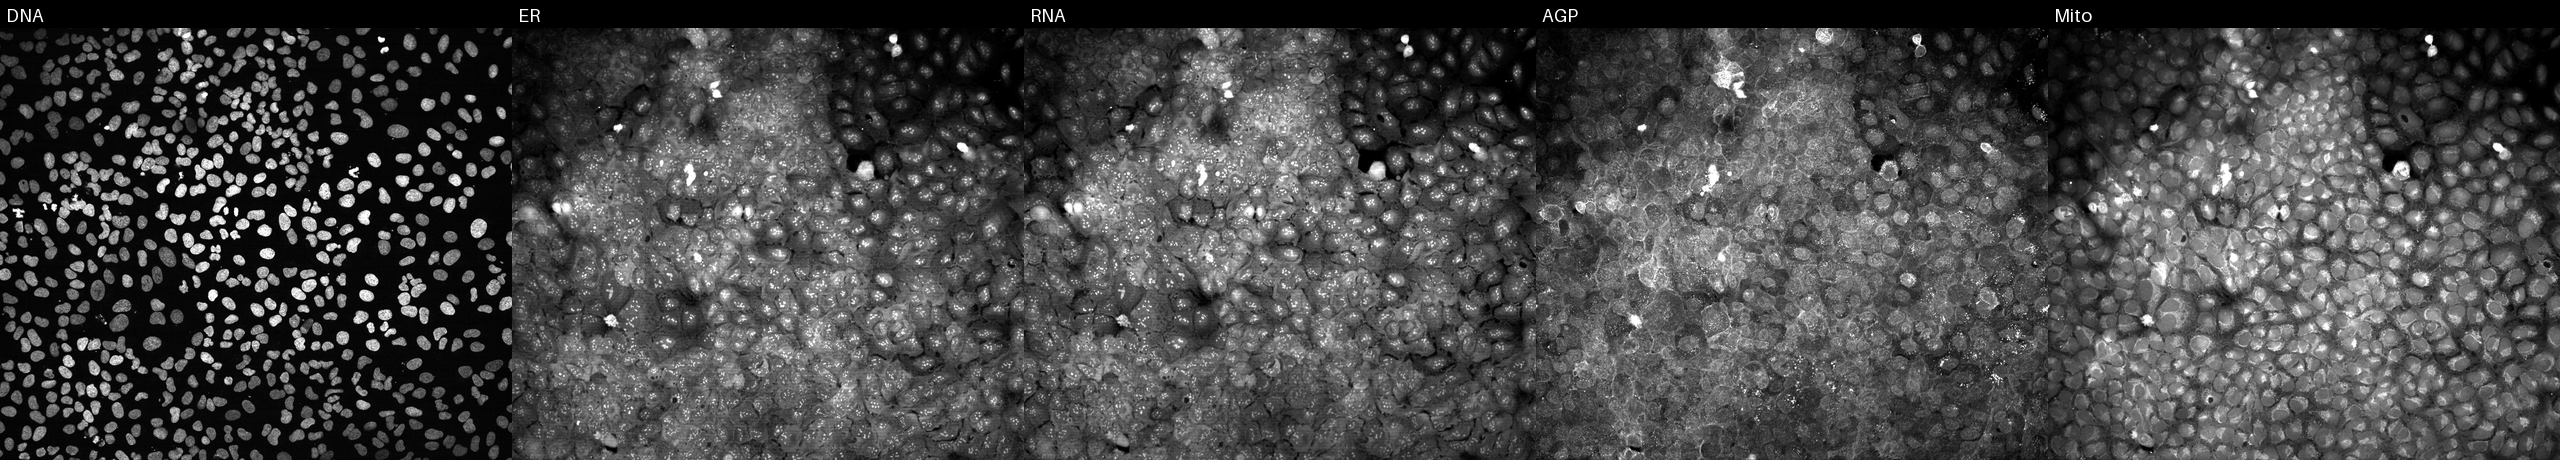
U2OS cells, Cell Painting assay, following CRISPR knockout of DHX30. Panels show, left to right, Hoechst 33342, concanavalin A, SYTO 14, phalloidin and WGA, MitoTracker. Each panel is percentile-stretched 16-bit fluorescence.